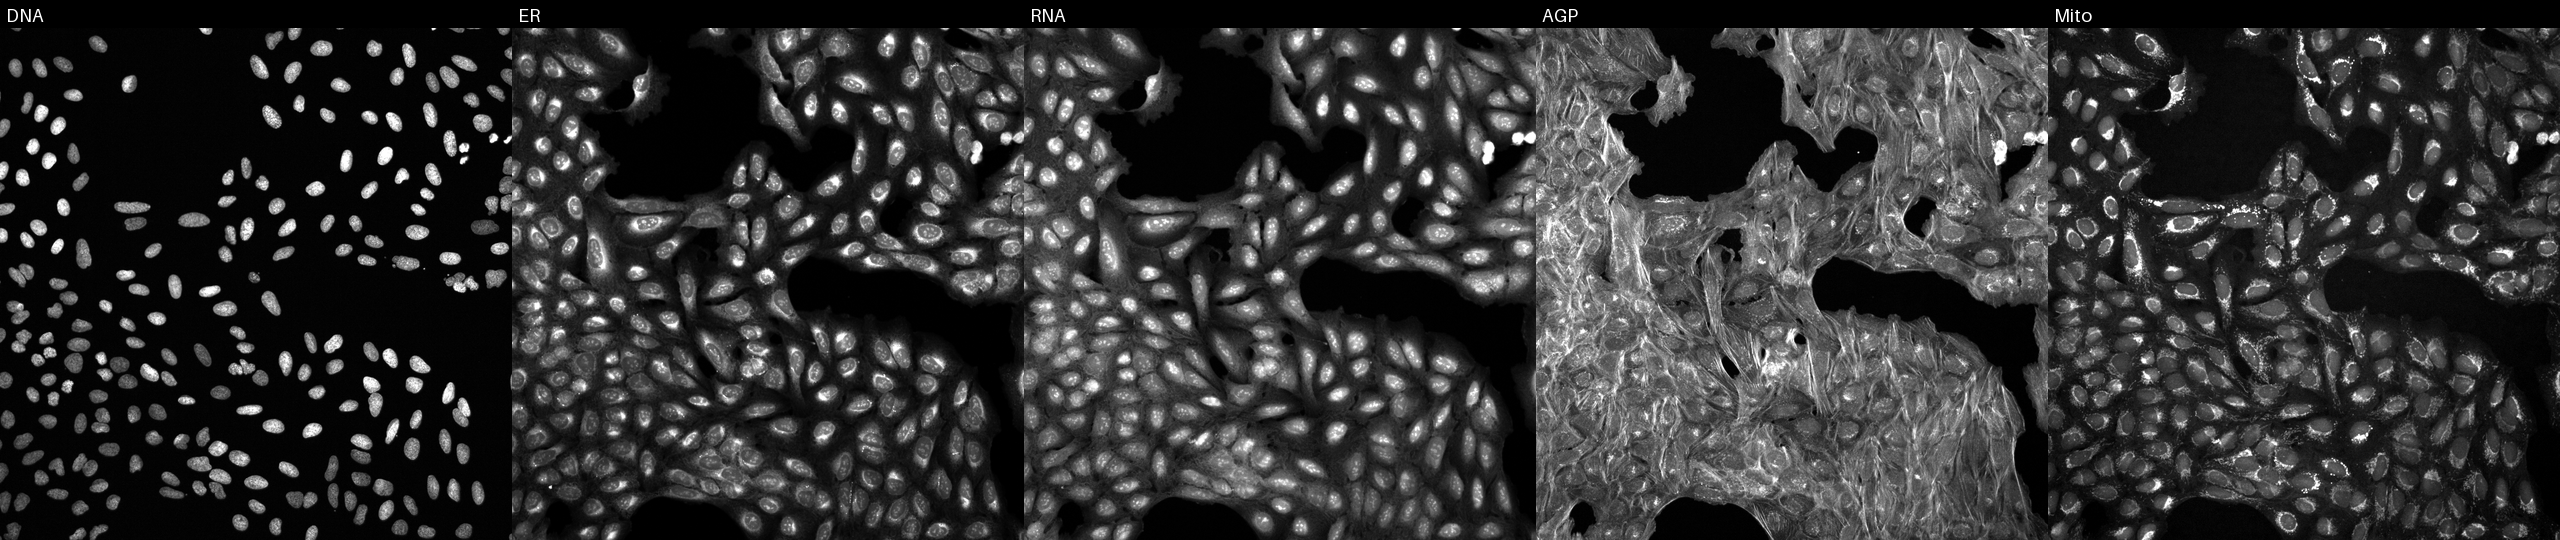
U2OS cells, Cell Painting assay, perturbed with a small-molecule compound (InChIKey UGYXPZQILZRKJJ-UHFFFAOYSA-N). The five panels, left to right, show DNA, ER, RNA, AGP, and Mito. Each panel is percentile-stretched 16-bit fluorescence.